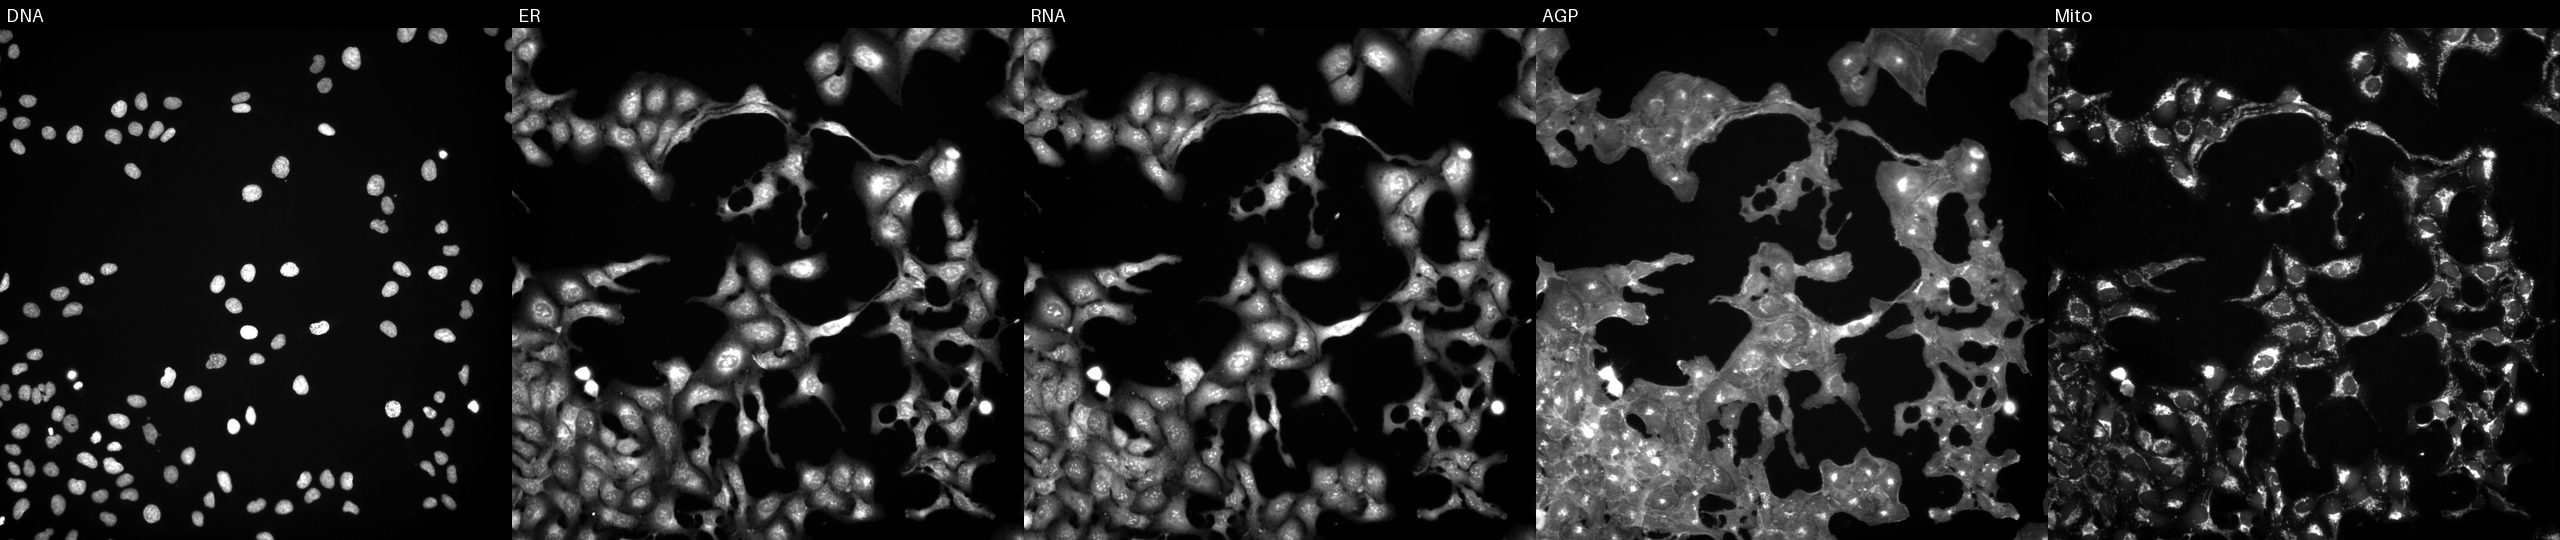
Five-channel Cell Painting image of U2OS cells exposed to a small-molecule compound (InChIKey GDVRVPIXWXOKQO-UHFFFAOYSA-N). From left to right: Hoechst 33342, concanavalin A, SYTO 14, phalloidin and WGA, MitoTracker.